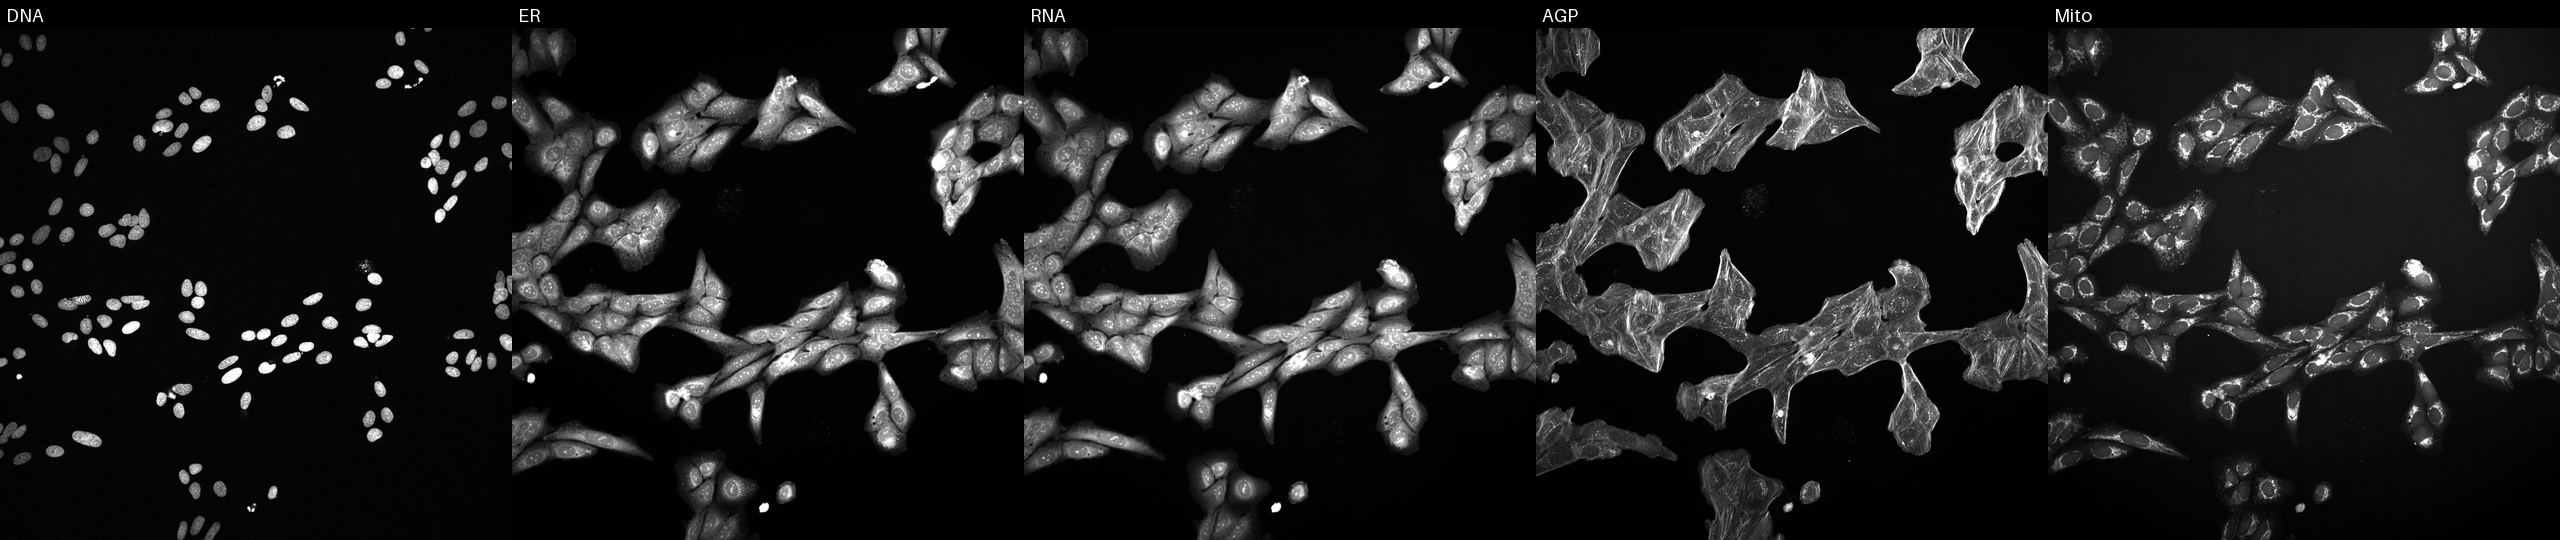
The five panels, left to right, show DNA, ER, RNA, AGP, and Mito. U2OS osteosarcoma cells exposed to a small-molecule compound (InChIKey KXBDTLQSDKGAEB-UHFFFAOYSA-N). Cell Painting assay, JUMP-CP dataset.